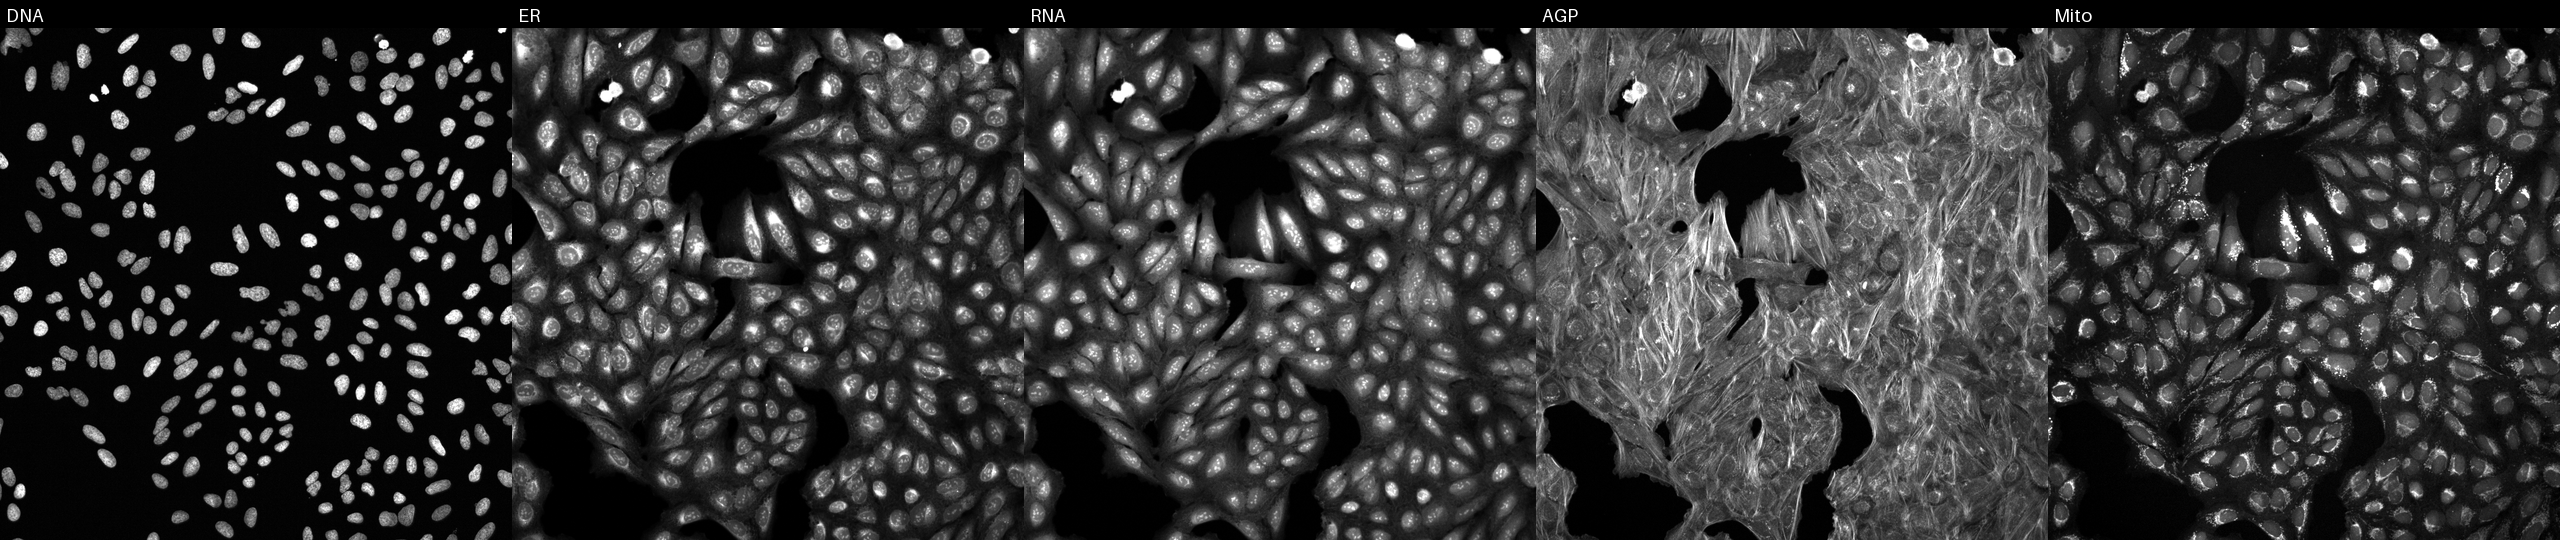
This image strip shows the five Cell Painting channels for a single field of U2OS cells treated with a small-molecule compound (InChIKey YWMODLAWQMBLPM-UHFFFAOYSA-N) [SMILES: COc1cccc(-c2cc(=O)[nH]c3c(-c4ccc(F)cc4)c(C(O)O)sc23)c1OC]. The five panels, left to right, show DNA, ER, RNA, AGP, and Mito.